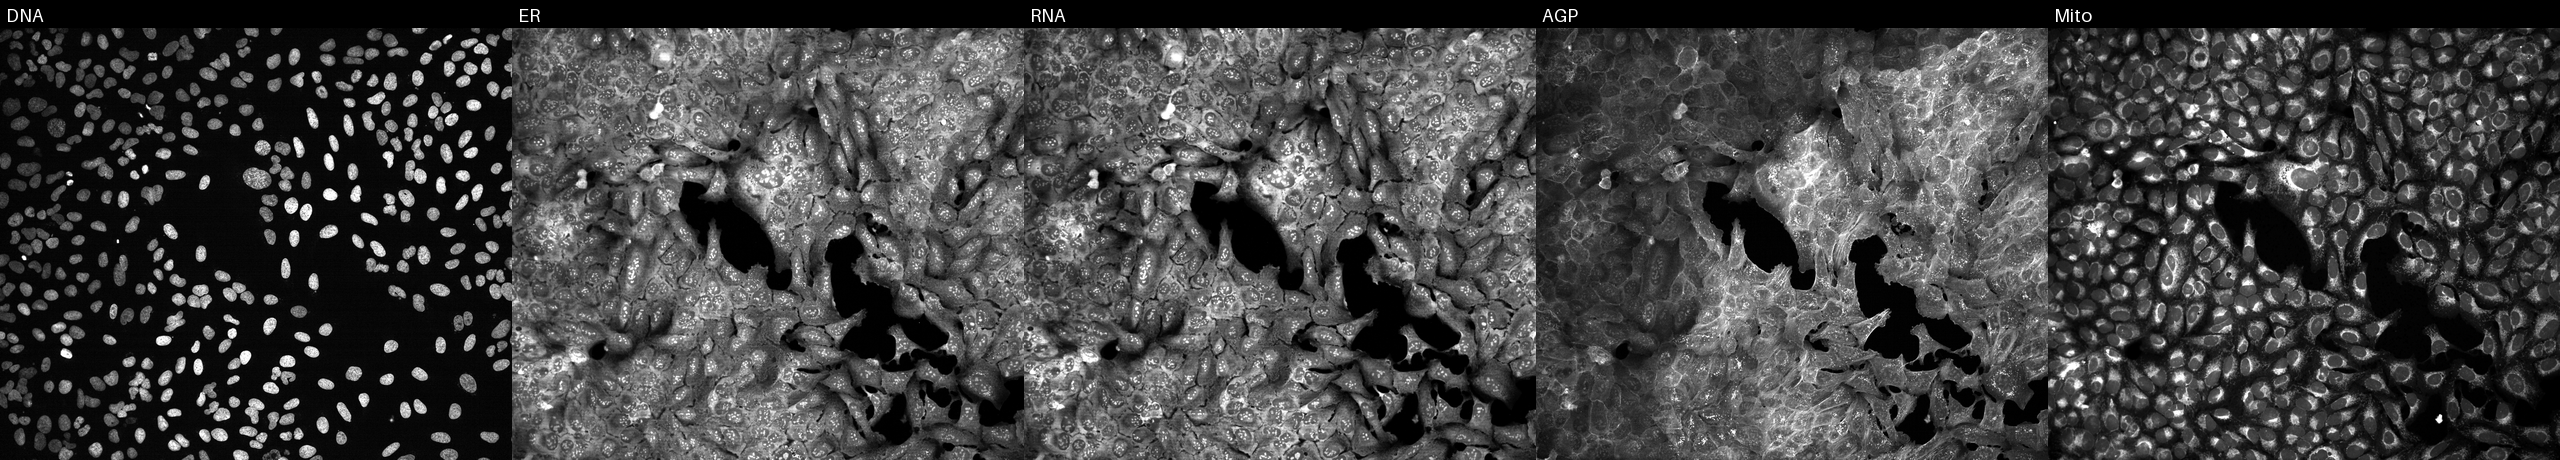
U2OS cells, Cell Painting assay, CRISPR-edited to disrupt VAX1 (JUMP id JCP2022_807631). Channels (left→right): DNA, ER, RNA, AGP, and Mito. Each panel is percentile-stretched 16-bit fluorescence.